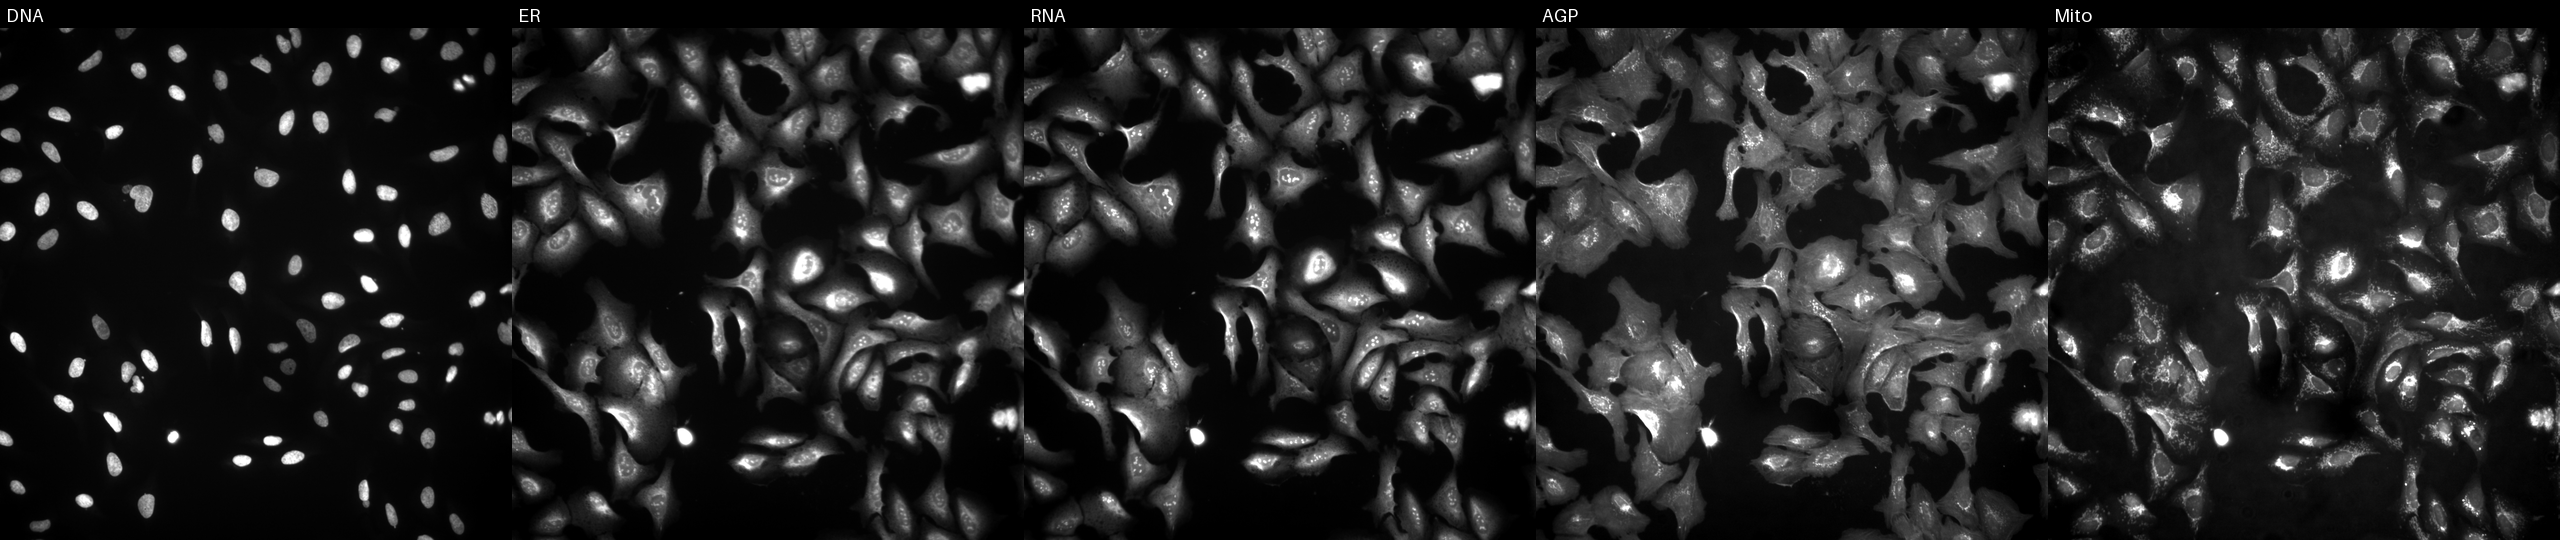
JUMP Cell Painting — ORF plate. U2OS cells with PARVA overexpressed (ORF) (JUMP id JCP2022_908015). The five panels, left to right, show Hoechst 33342, concanavalin A, SYTO 14, phalloidin and WGA, MitoTracker. Source 4, plate BR00124790, well F17.